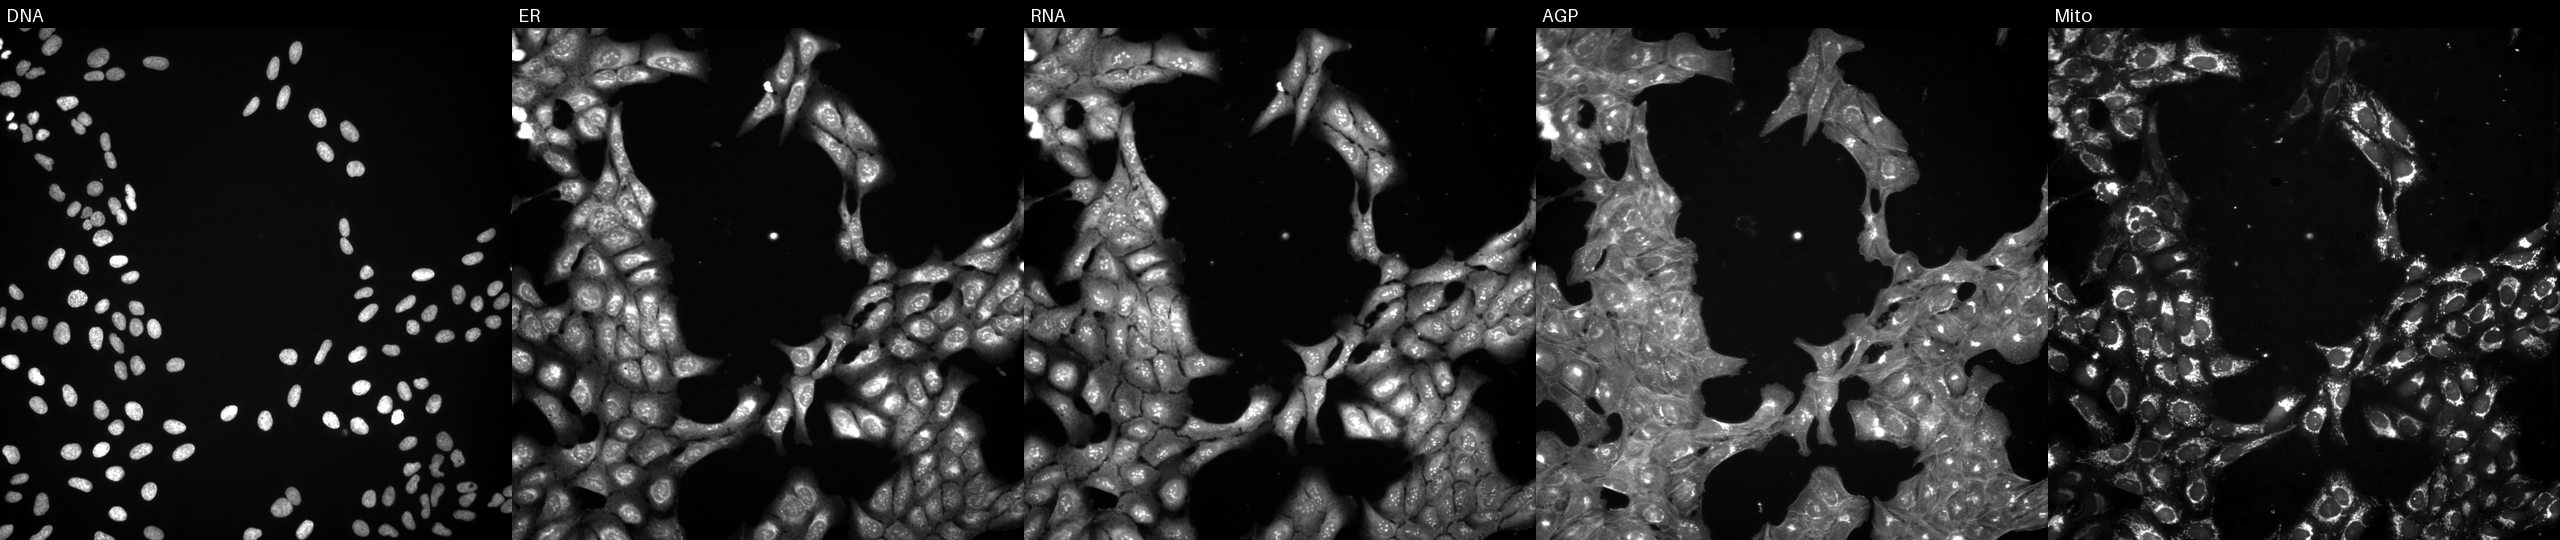
U2OS cells, Cell Painting assay, untreated (empty-well control). The five panels, left to right, show DNA, ER, RNA, AGP, and Mito. Each panel is percentile-stretched 16-bit fluorescence.